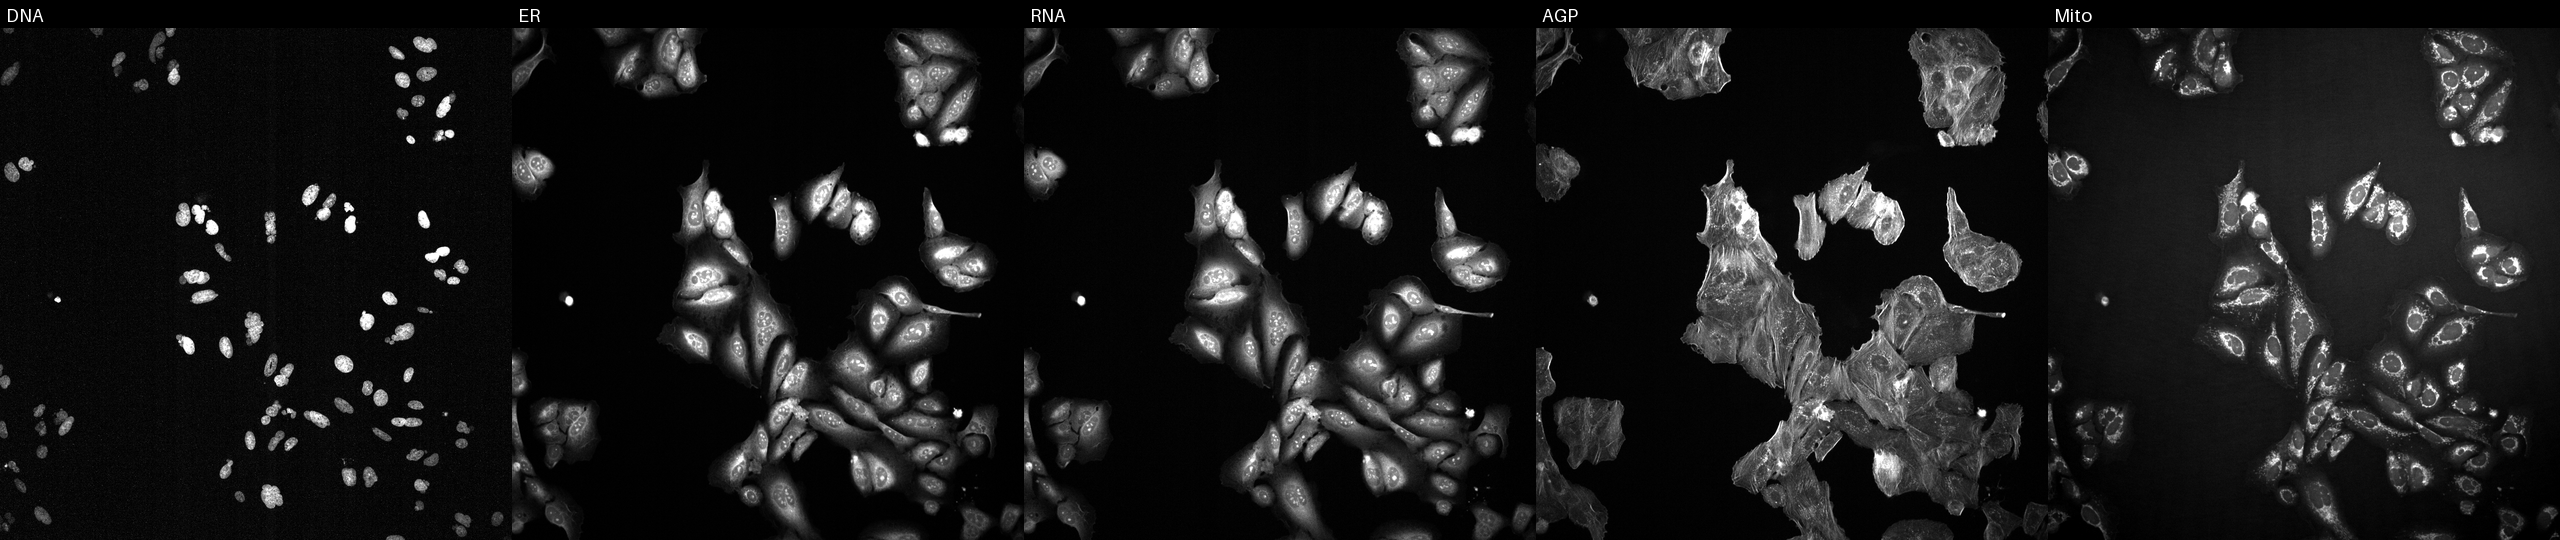
This image strip shows the five Cell Painting channels for a single field of U2OS cells exposed to a small-molecule compound. From left to right: DNA (nuclei); ER (endoplasmic reticulum); RNA (nucleoli and cytoplasmic RNA); AGP (actin cytoskeleton, Golgi, and plasma membrane); Mito (mitochondria). Source 2, plate 1053599503, well J15.